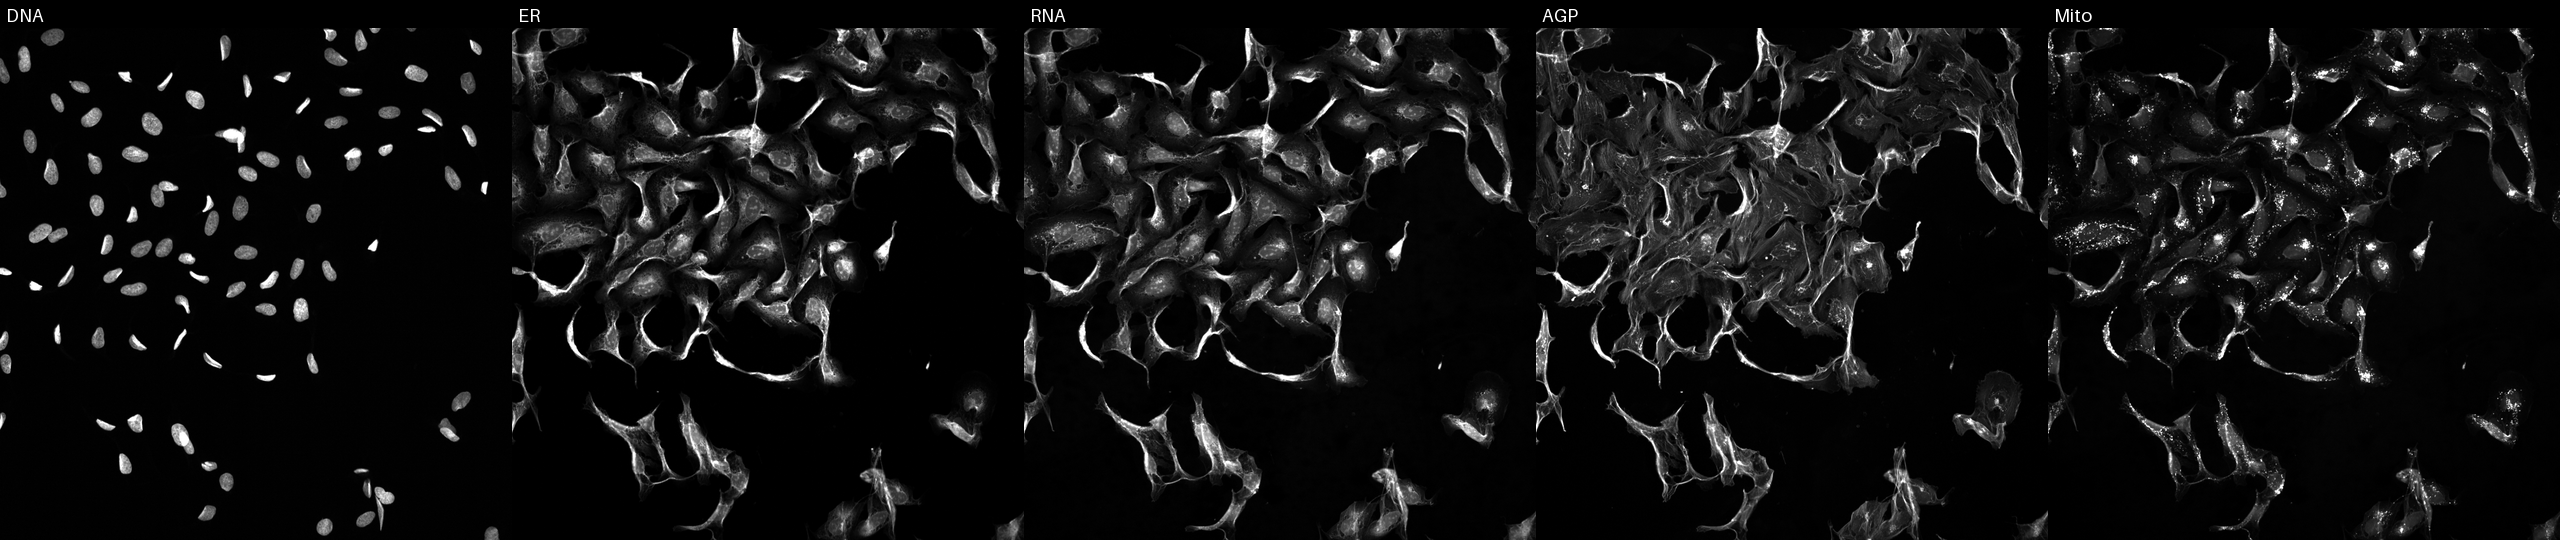
Five-channel Cell Painting image of U2OS cells treated with a small-molecule compound (InChIKey QNRODODTMXCRKU-UHFFFAOYSA-N) (JUMP id JCP2022_074702). Panels show, left to right, DNA (nuclei); ER (endoplasmic reticulum); RNA (nucleoli and cytoplasmic RNA); AGP (actin cytoskeleton, Golgi, and plasma membrane); Mito (mitochondria). Source 5, plate ACPJUM012, well O13.